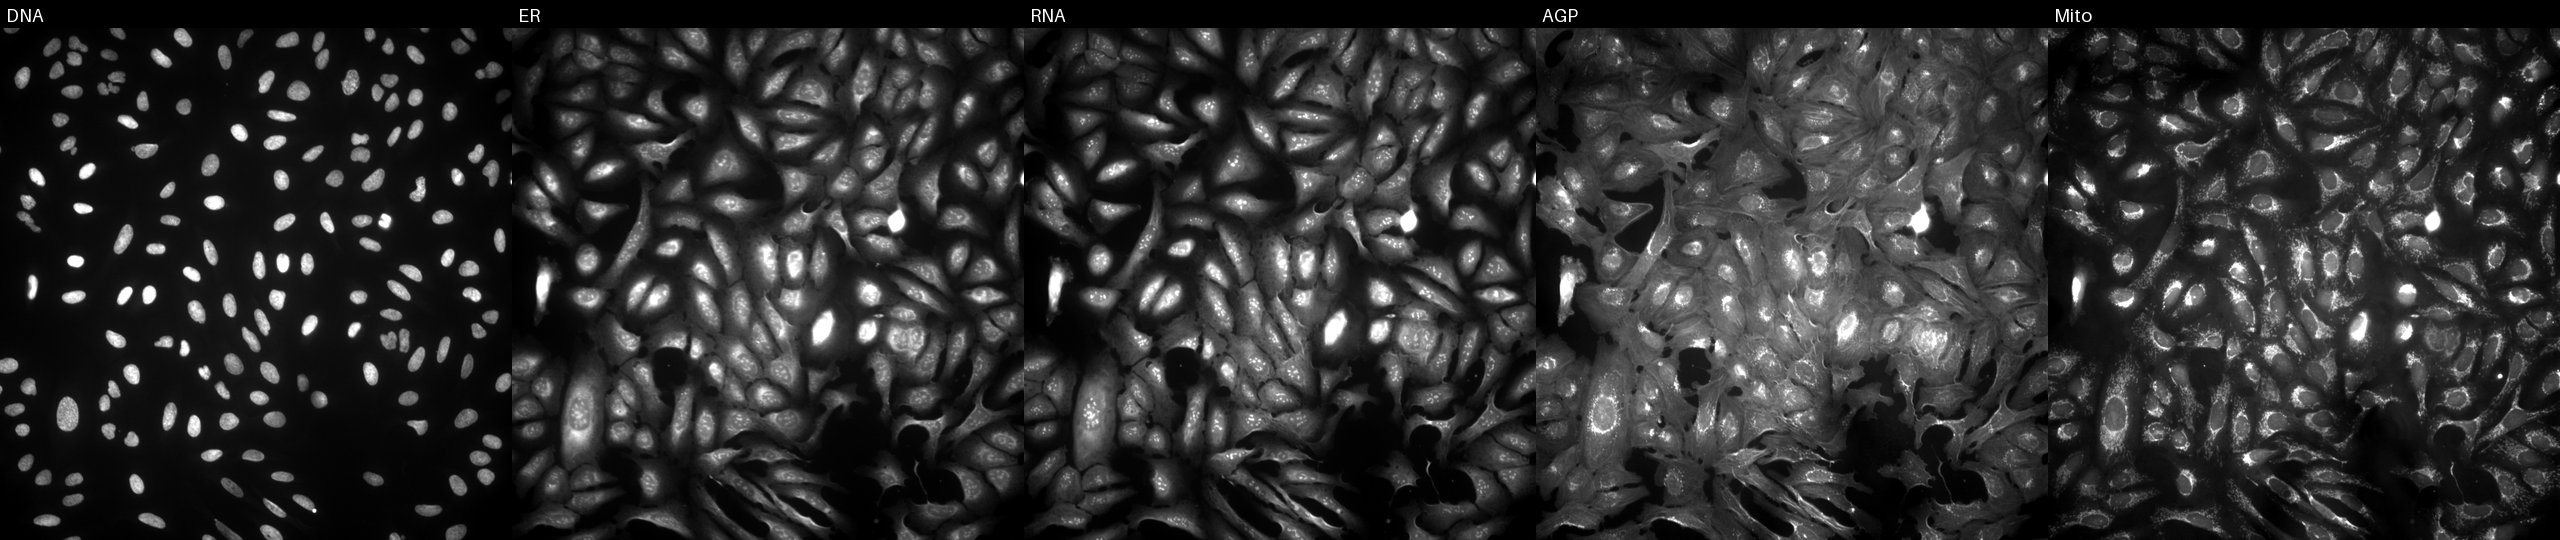
U2OS cells, Cell Painting assay, transduced with an ORF construct for RBMS1. Channels (left→right): DNA, ER, RNA, AGP, and Mito. Each panel is percentile-stretched 16-bit fluorescence. Source 4, plate BR00123506, well A04.